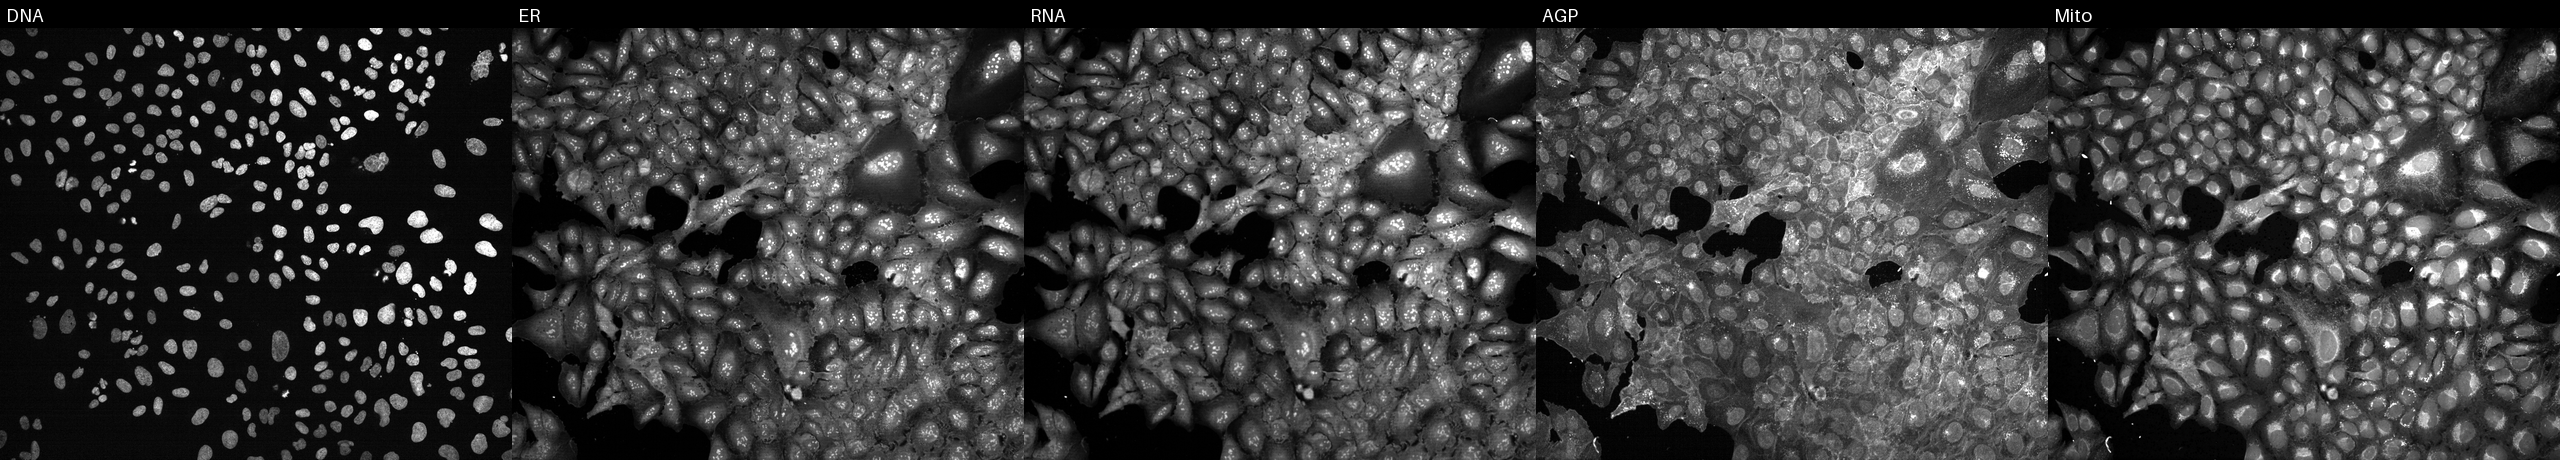
Five-channel Cell Painting image of U2OS cells following CRISPR knockout of ACADS (JUMP id JCP2022_800097). Panels show, left to right, DNA (nuclei); ER (endoplasmic reticulum); RNA (nucleoli and cytoplasmic RNA); AGP (actin cytoskeleton, Golgi, and plasma membrane); Mito (mitochondria). Source 13, plate CP-CC9-R1-01, well A15.